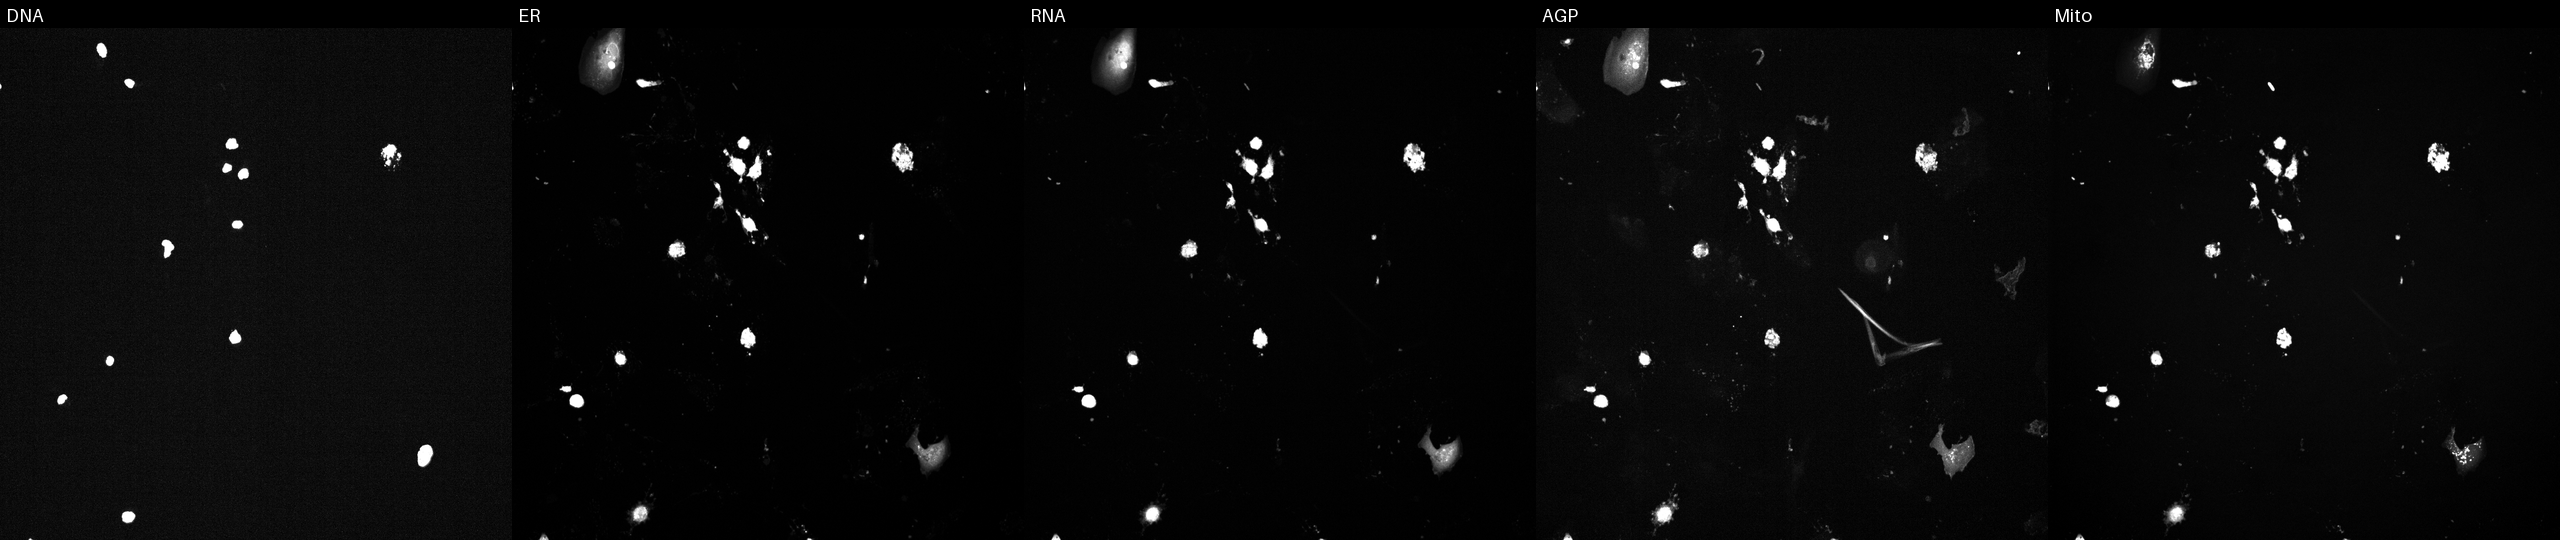
Five-channel Cell Painting image of U2OS cells perturbed with a small-molecule compound (InChIKey XUZQTIZWMHMWOC-UHFFFAOYSA-N) [SMILES: CC(=O)C(NC(=O)c1cccc(-c2ccccc2)n1)C(O)NC(CC(C)C)B(O)O]. The five panels, left to right, show Hoechst 33342, concanavalin A, SYTO 14, phalloidin and WGA, MitoTracker.